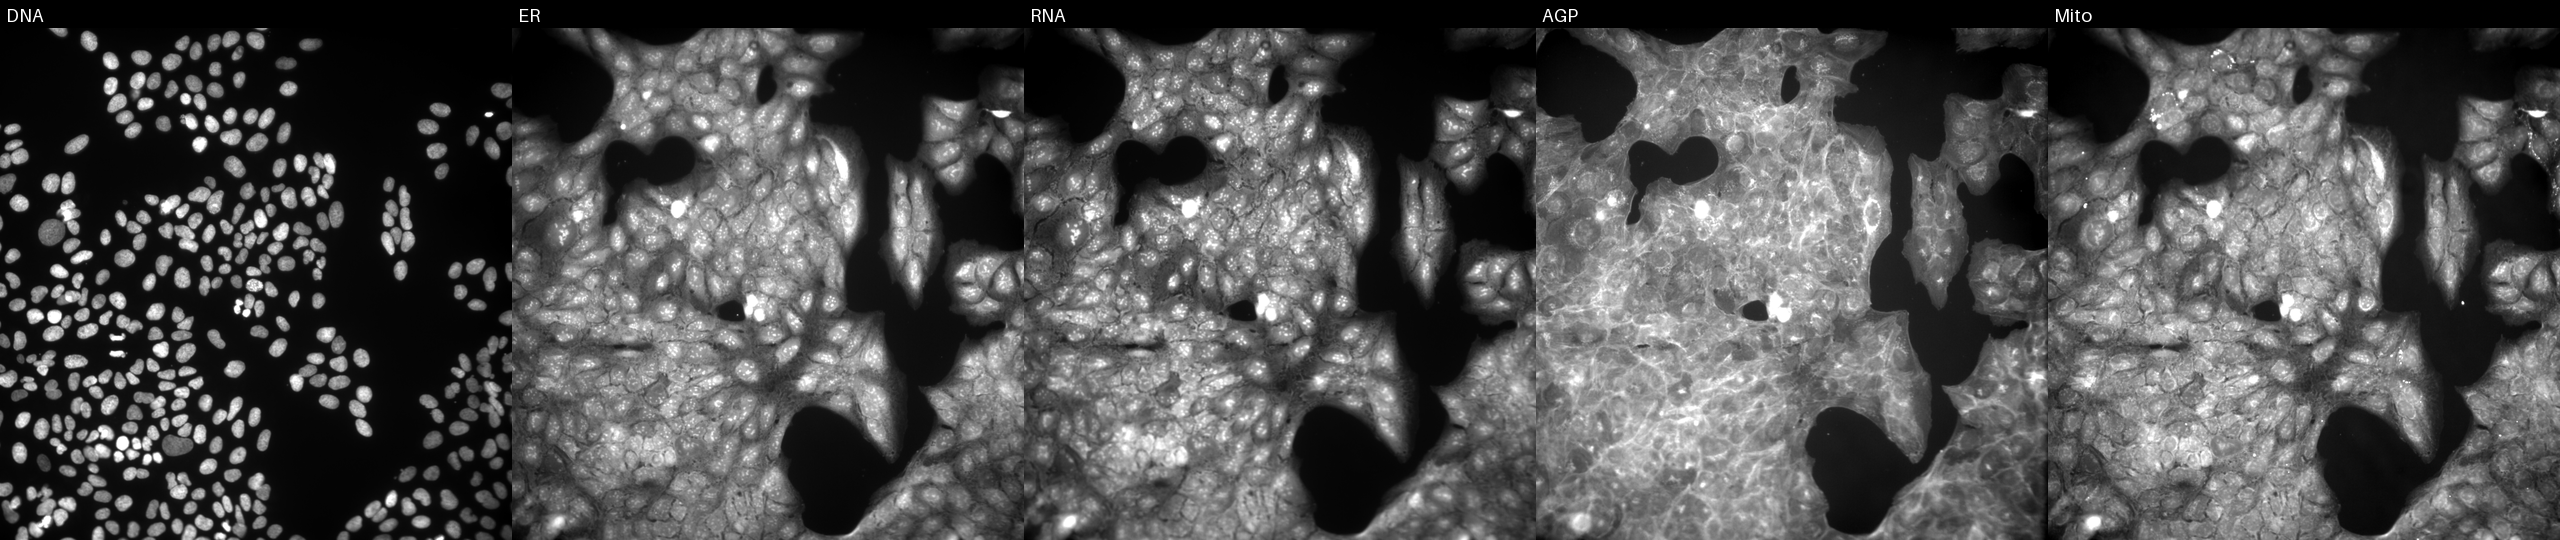
From left to right: DNA, ER, RNA, AGP, and Mito. U2OS osteosarcoma cells perturbed with a small-molecule compound (InChIKey IBCXZJCWDGCXQT-UHFFFAOYSA-N). Cell Painting assay, JUMP-CP dataset. Source 9, plate GR00003381, well AC25.